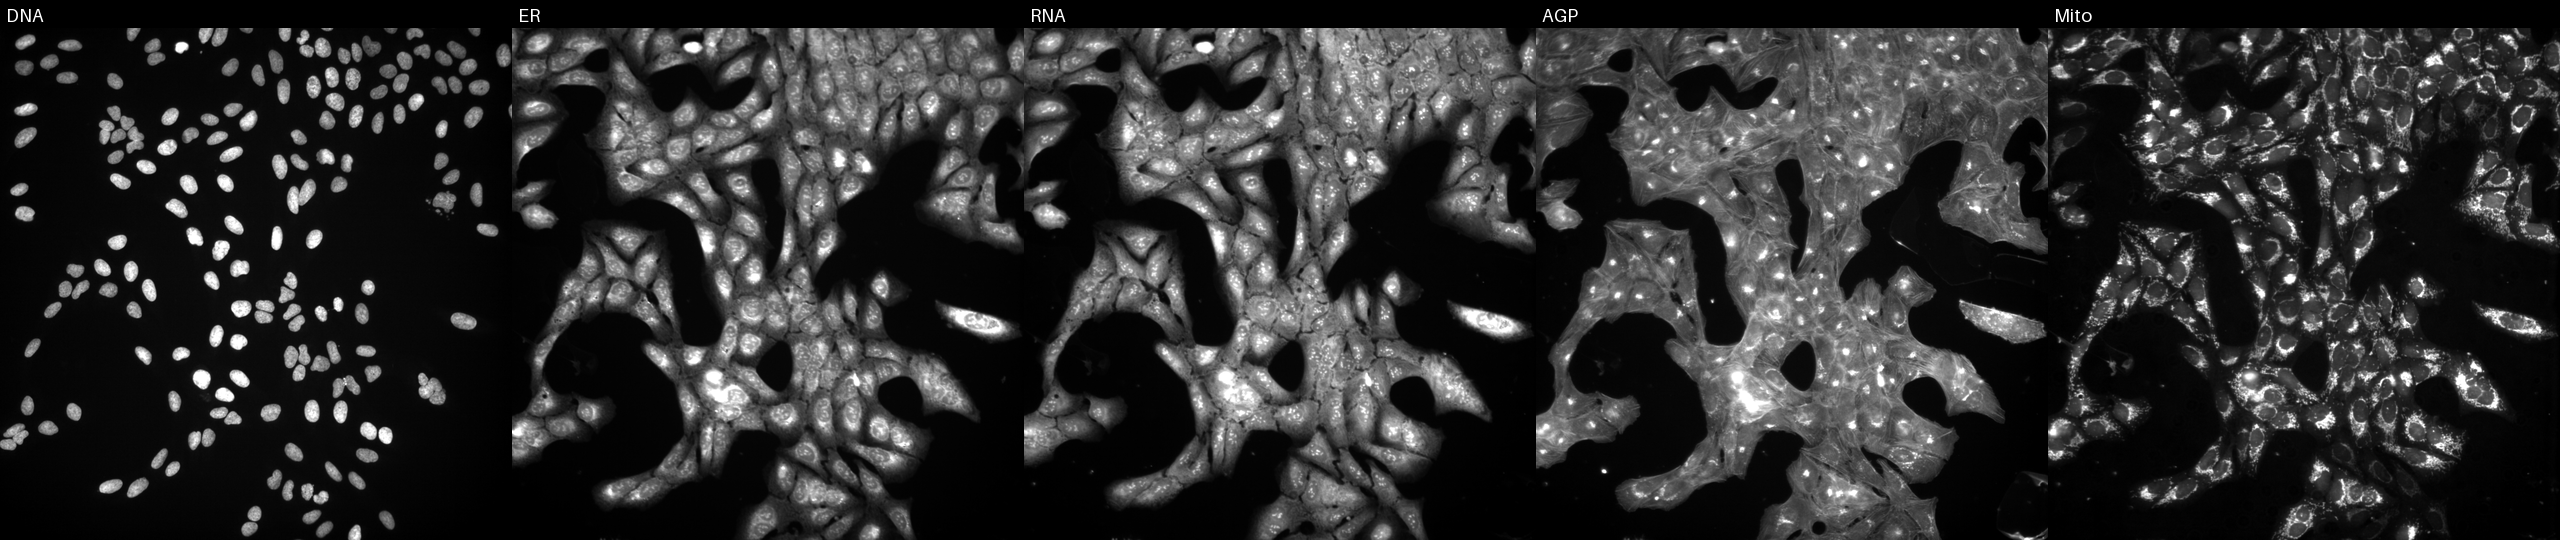
JUMP Cell Painting — COMPOUND plate. U2OS cells exposed to DMSO alone as a negative control. Panels show, left to right, DNA (nuclei); ER (endoplasmic reticulum); RNA (nucleoli and cytoplasmic RNA); AGP (actin cytoskeleton, Golgi, and plasma membrane); Mito (mitochondria).